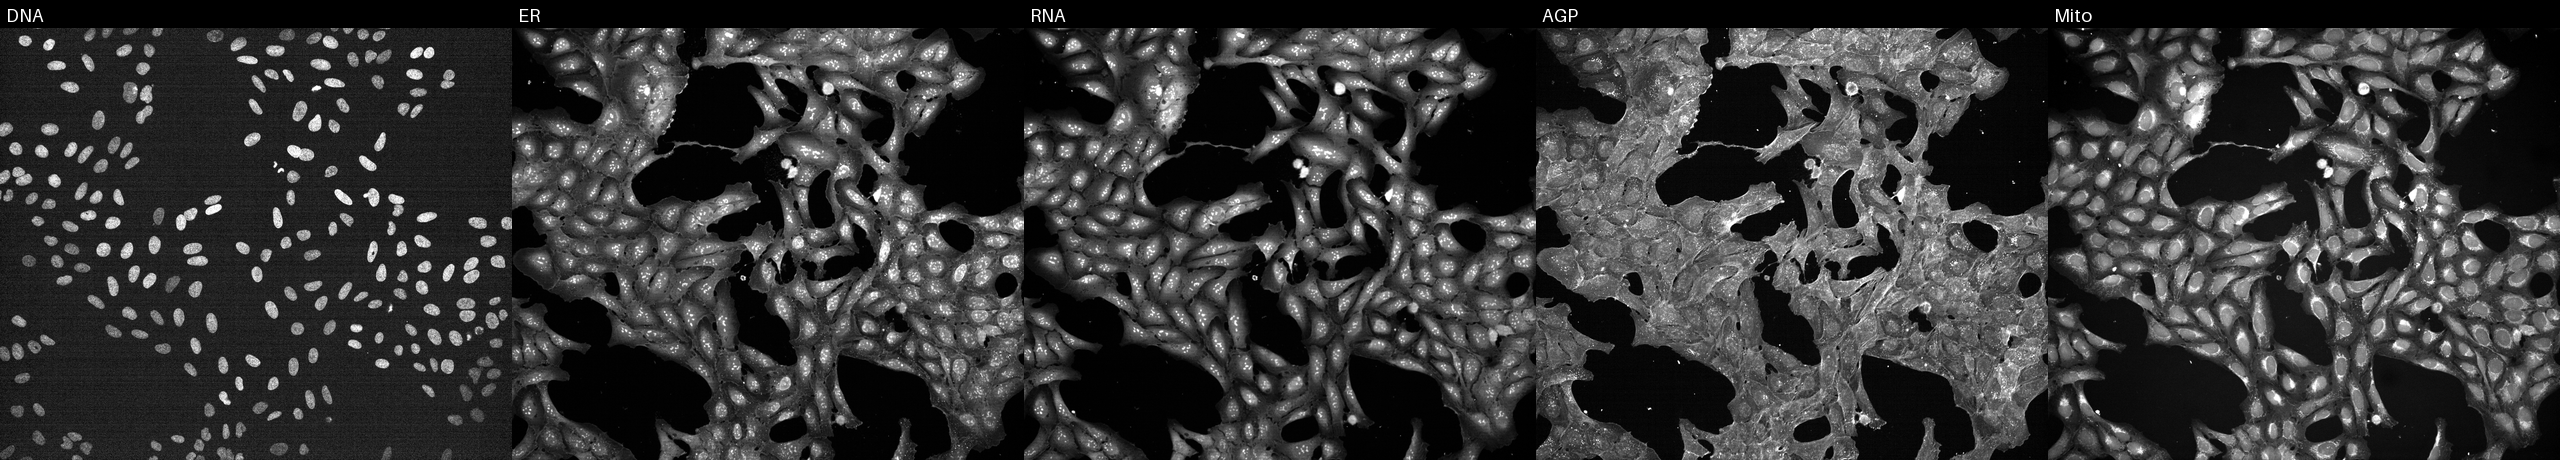
Channels (left→right): DNA (nuclei); ER (endoplasmic reticulum); RNA (nucleoli and cytoplasmic RNA); AGP (actin cytoskeleton, Golgi, and plasma membrane); Mito (mitochondria). U2OS osteosarcoma cells perturbed with a small-molecule compound (InChIKey LEVWYRKDKASIDU-UHFFFAOYSA-N). Cell Painting assay, JUMP-CP dataset. Source 7, plate CP1-SC1-25, well A18.